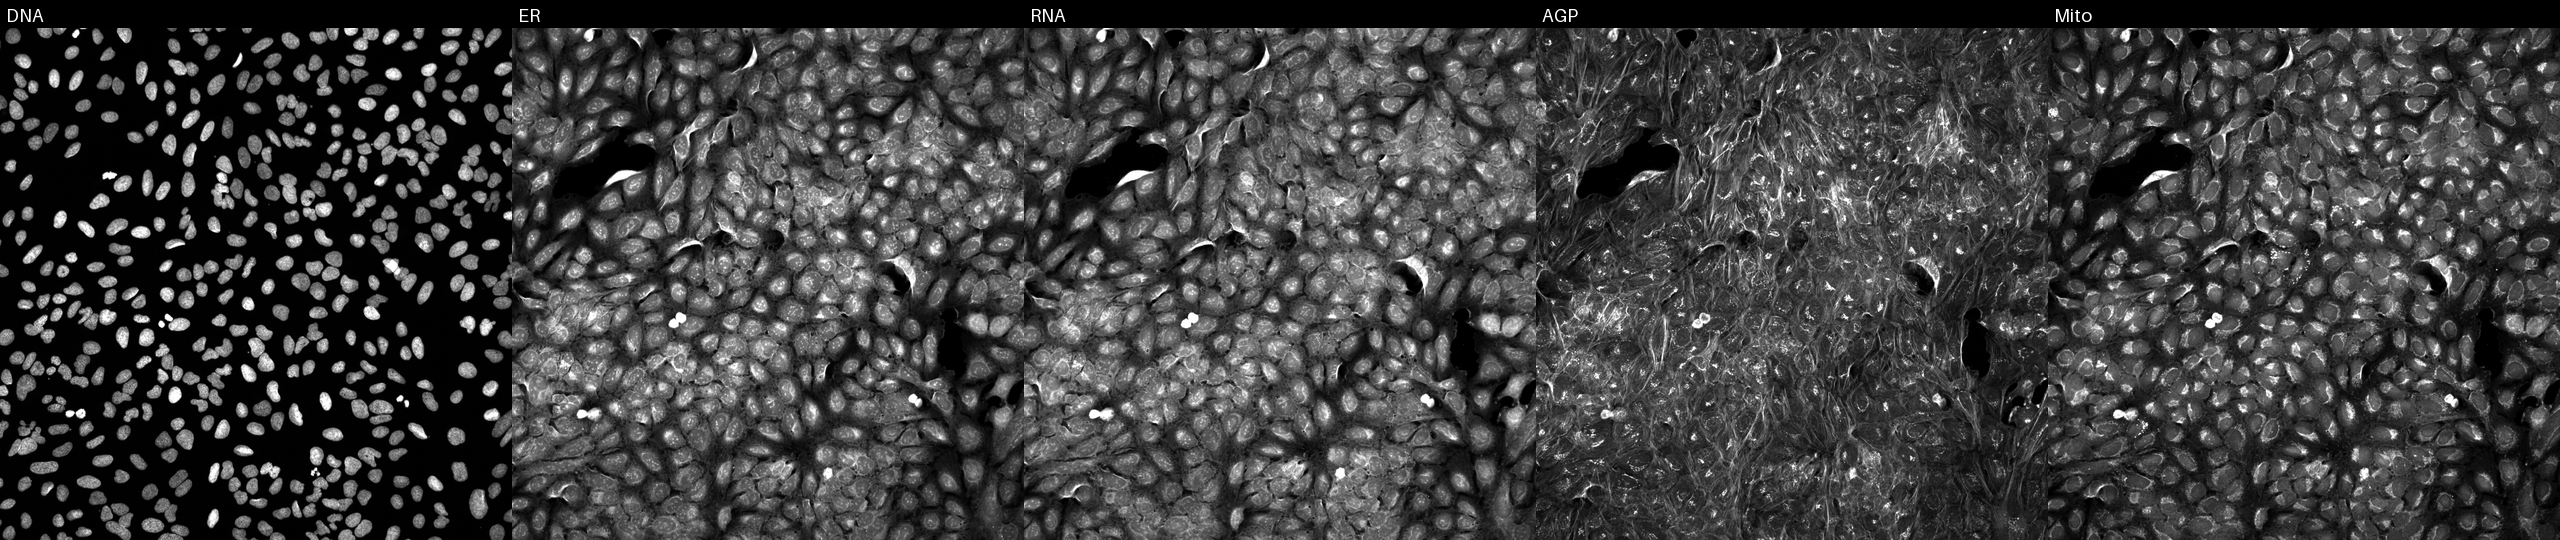
JUMP Cell Painting — COMPOUND plate. U2OS cells perturbed with a small-molecule compound (InChIKey BSEKTCYNSOSNDT-UHFFFAOYSA-N) (JUMP id JCP2022_008332). The five panels, left to right, show DNA, ER, RNA, AGP, and Mito. Source 5, plate APTJUM105, well J11.